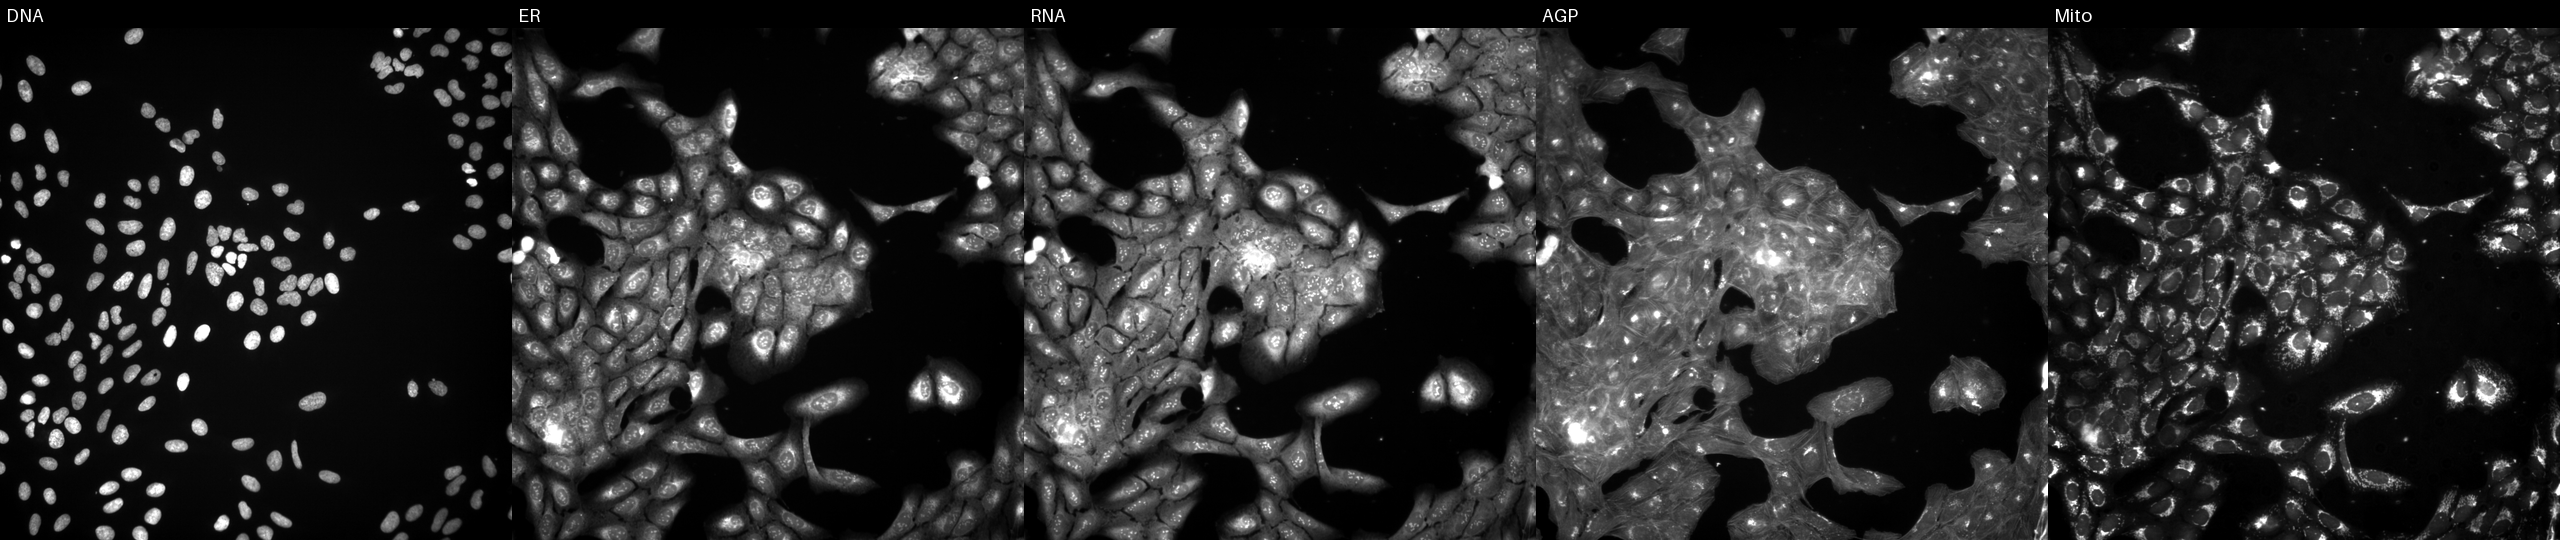
JUMP Cell Painting — TARGET2 plate. U2OS cells exposed to a small-molecule compound (InChIKey XXYGTCZJJLTAGH-UHFFFAOYSA-N) (JUMP id JCP2022_106781). Panels show, left to right, DNA (nuclei); ER (endoplasmic reticulum); RNA (nucleoli and cytoplasmic RNA); AGP (actin cytoskeleton, Golgi, and plasma membrane); Mito (mitochondria). Source 3, plate JCPQC052, well J06.